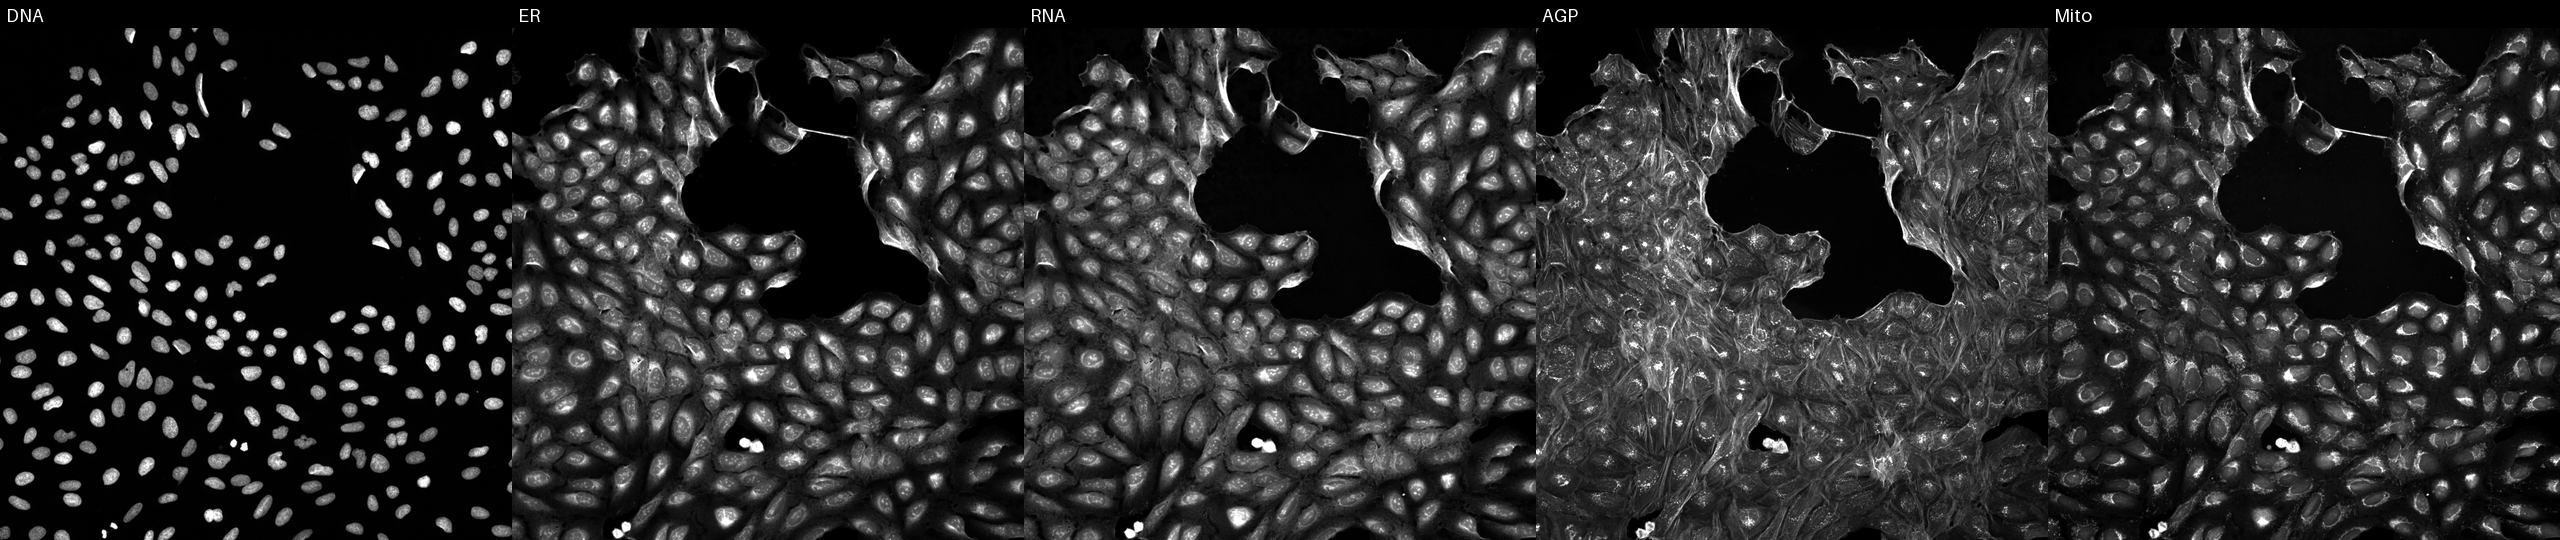
Channels (left→right): DNA, ER, RNA, AGP, and Mito. U2OS osteosarcoma cells treated with a small-molecule compound (InChIKey VFSVKVQMZDJFQX-UHFFFAOYSA-N) [SMILES: Cc1cccc(Oc2nc3c(C)cccn3c(=O)c2C=C(C#N)c2nc3ccccc3s2)c1]. Cell Painting assay, JUMP-CP dataset. Source 5, plate ACPJUM032, well C21.